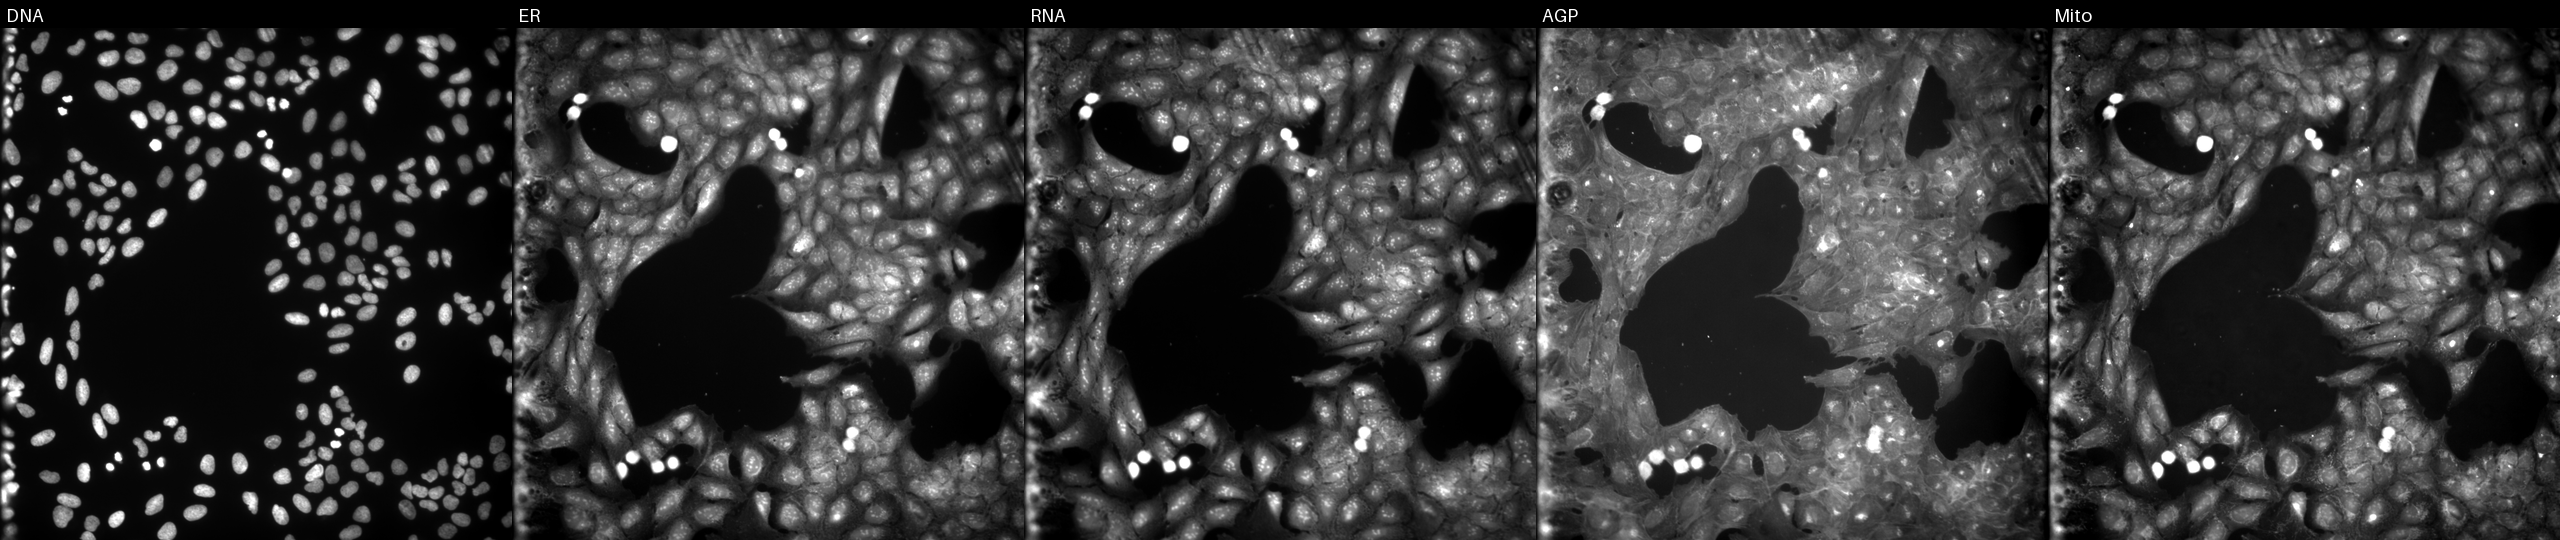
U2OS cells, Cell Painting assay, treated with aloxistatin (positive-control compound). From left to right: Hoechst 33342, concanavalin A, SYTO 14, phalloidin and WGA, MitoTracker. Each panel is percentile-stretched 16-bit fluorescence. Source 9, plate GR00003381, well A25.